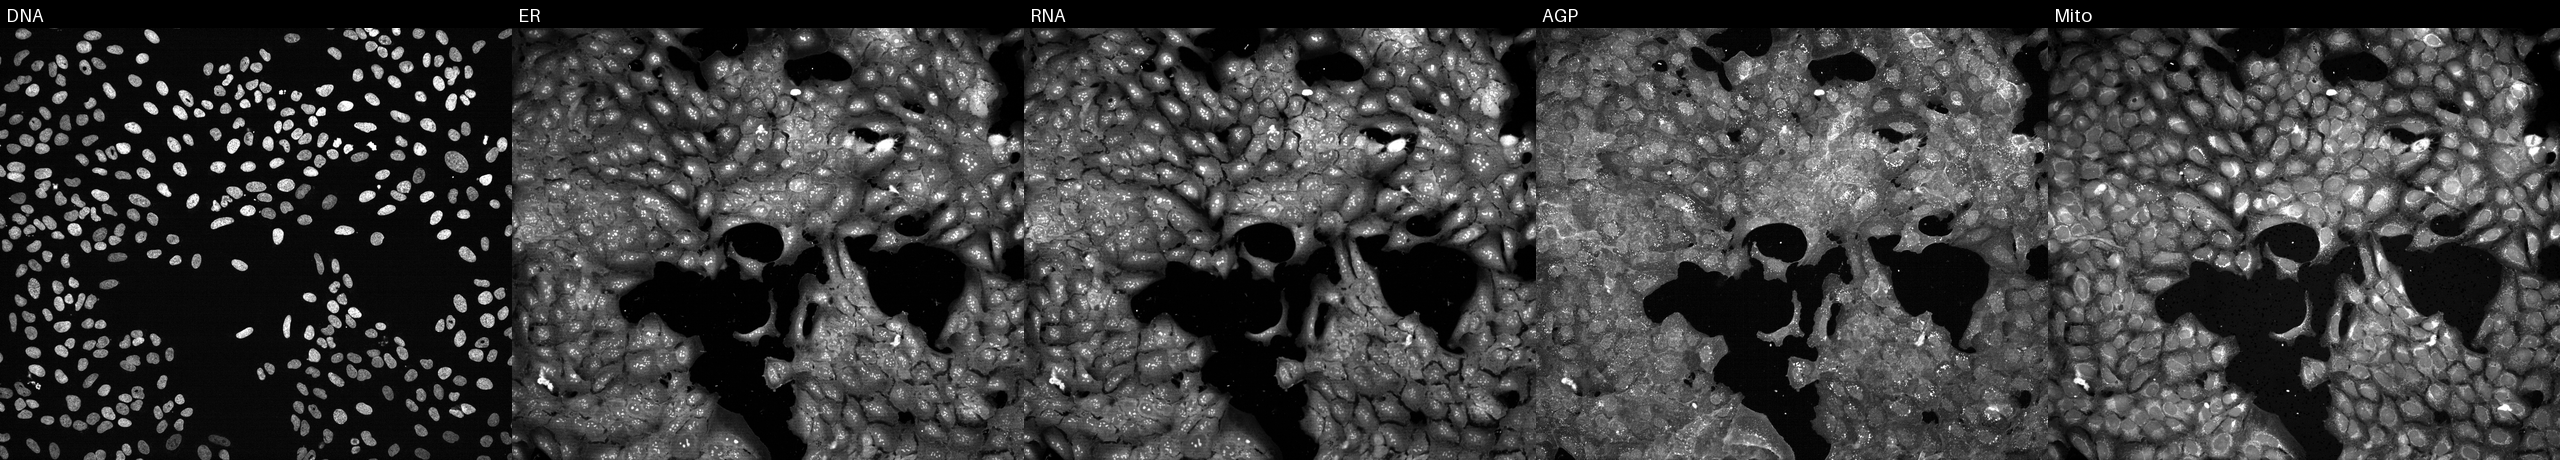
High-content fluorescence microscopy (Cell Painting). Cell line: U2OS. Perturbation: with PDE6H knocked out by CRISPR. From left to right: DNA, ER, RNA, AGP, and Mito. Source 13, plate CP-CC9-R1-01, well F11.